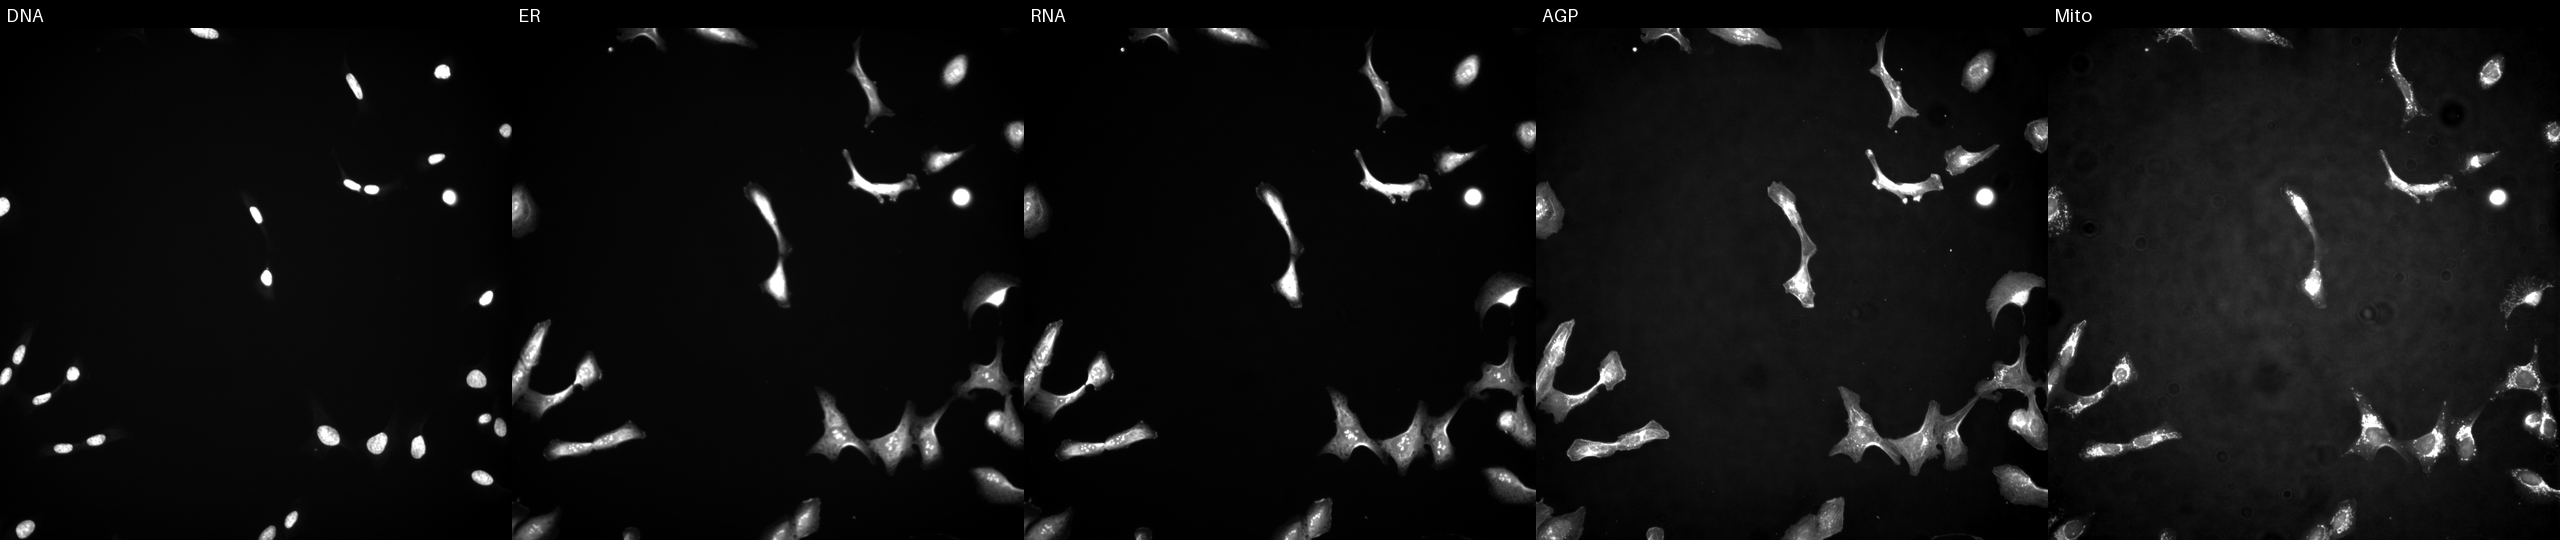
The five panels, left to right, show DNA (nuclei); ER (endoplasmic reticulum); RNA (nucleoli and cytoplasmic RNA); AGP (actin cytoskeleton, Golgi, and plasma membrane); Mito (mitochondria). U2OS osteosarcoma cells with NR5A2 overexpressed (ORF). Cell Painting assay, JUMP-CP dataset.